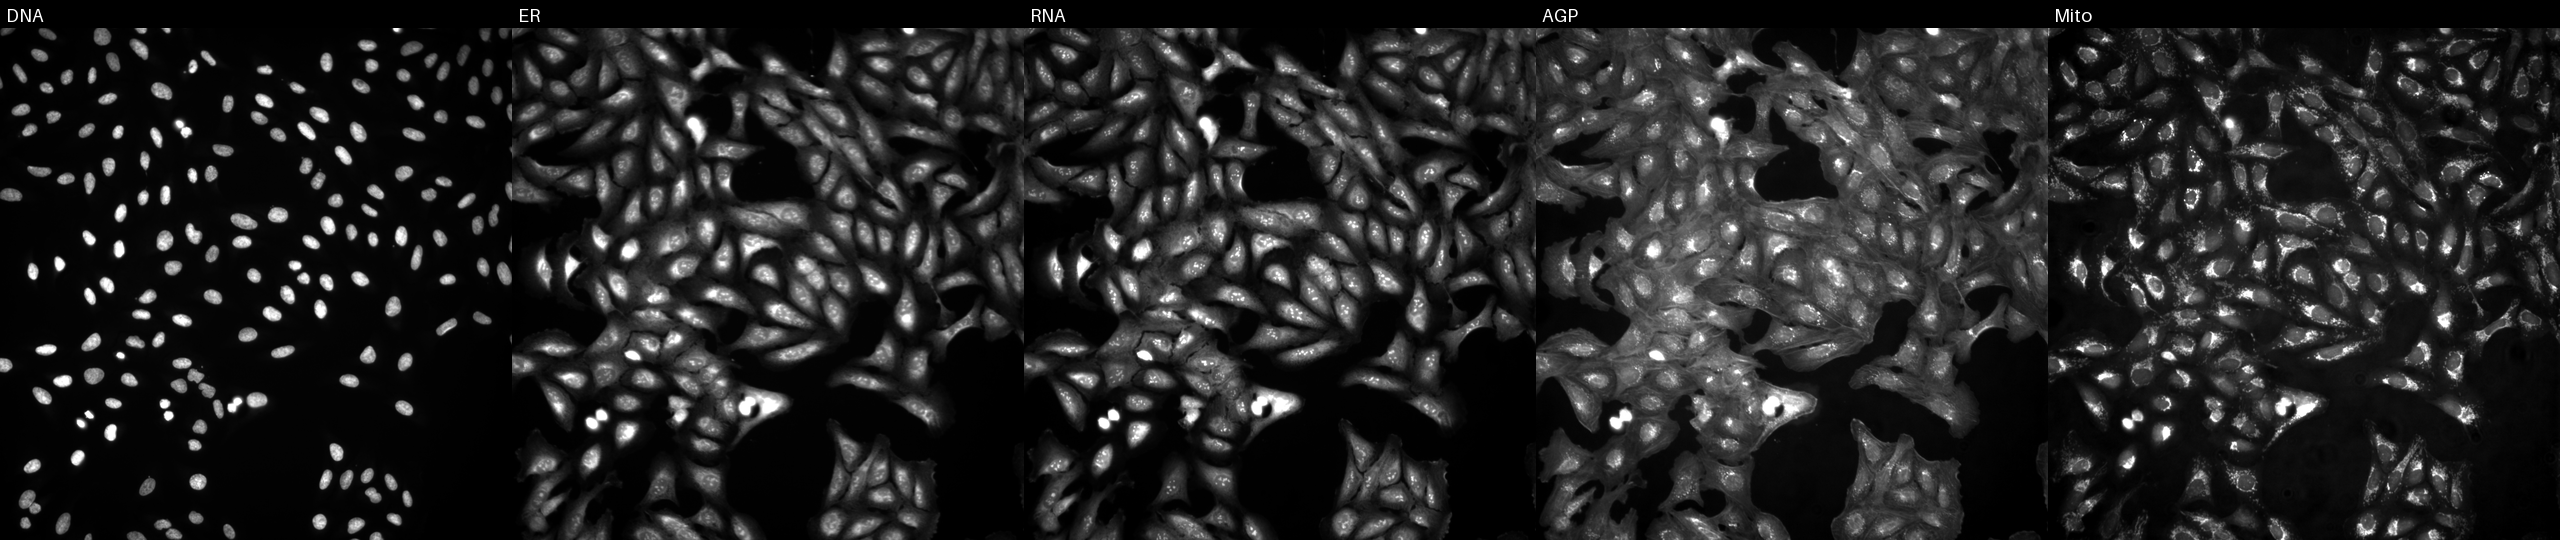
JUMP Cell Painting — ORF plate. U2OS cells in an empty control well (no perturbation). Panels show, left to right, DNA (nuclei); ER (endoplasmic reticulum); RNA (nucleoli and cytoplasmic RNA); AGP (actin cytoskeleton, Golgi, and plasma membrane); Mito (mitochondria).